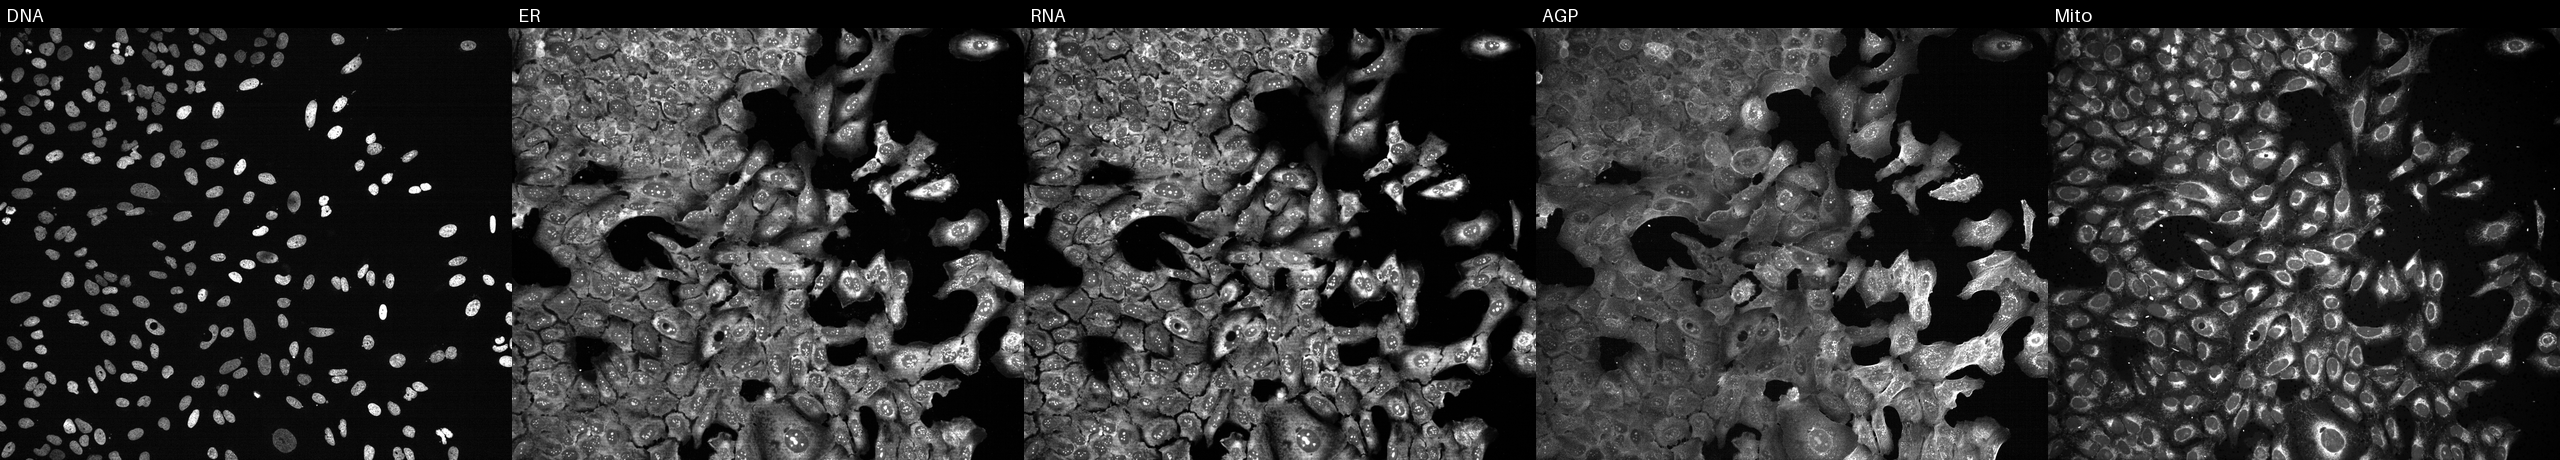
The five panels, left to right, show DNA, ER, RNA, AGP, and Mito. U2OS osteosarcoma cells with POLR1C knocked out by CRISPR. Cell Painting assay, JUMP-CP dataset. Source 13, plate CP-CC9-R2-01, well I03.